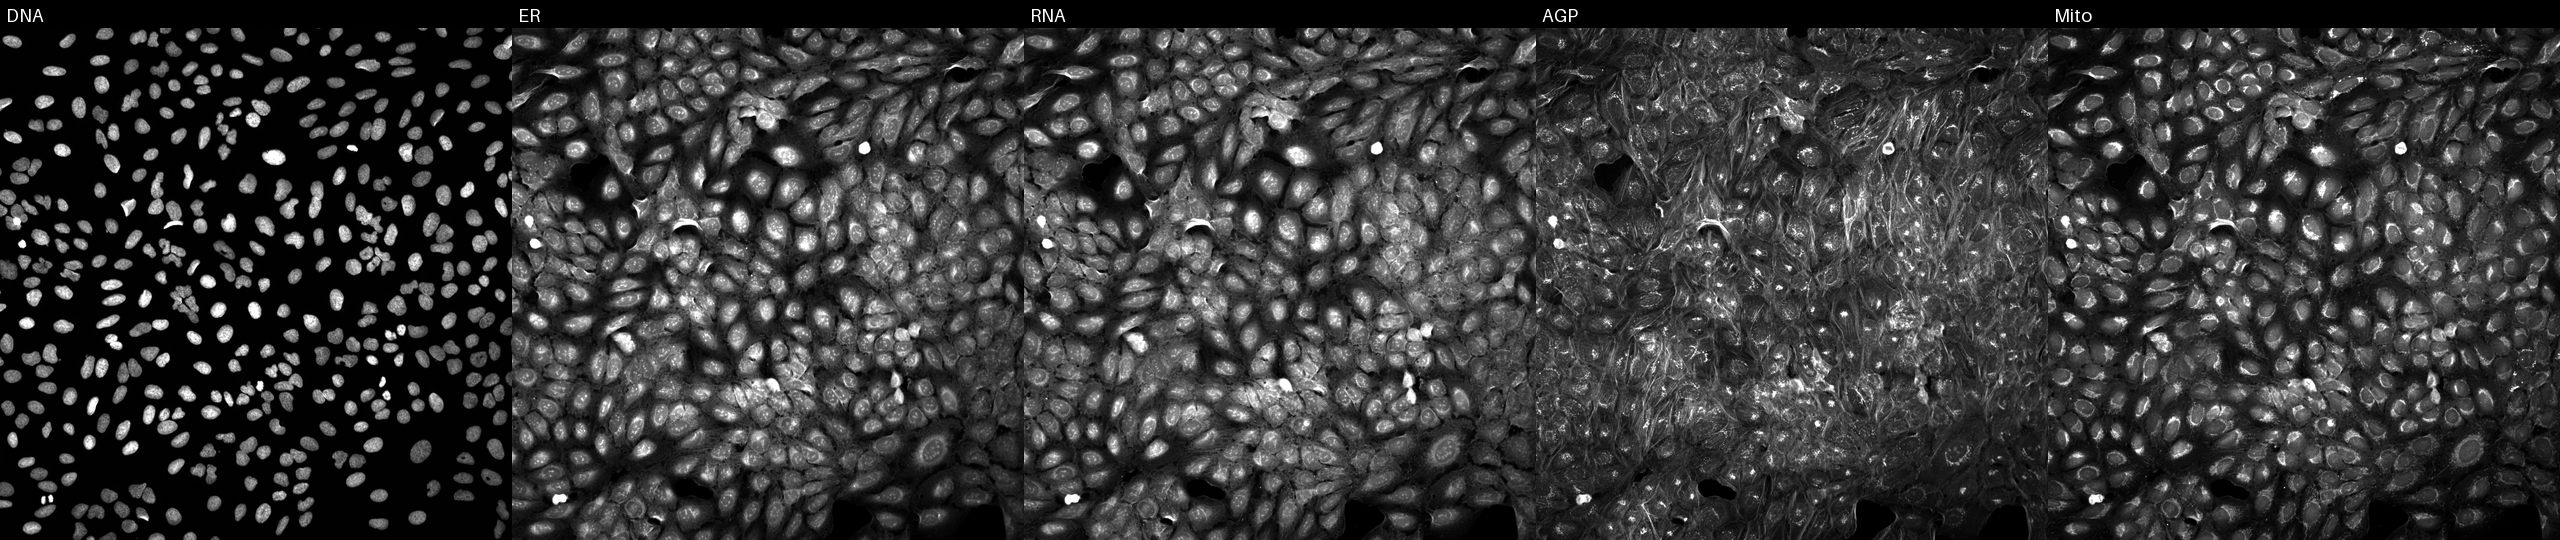
Five-channel Cell Painting image of U2OS cells perturbed with a small-molecule compound (InChIKey BHOCLMKZUBMZPU-UHFFFAOYSA-N). The five panels, left to right, show DNA, ER, RNA, AGP, and Mito. Source 5, plate APTJUM105, well I18.